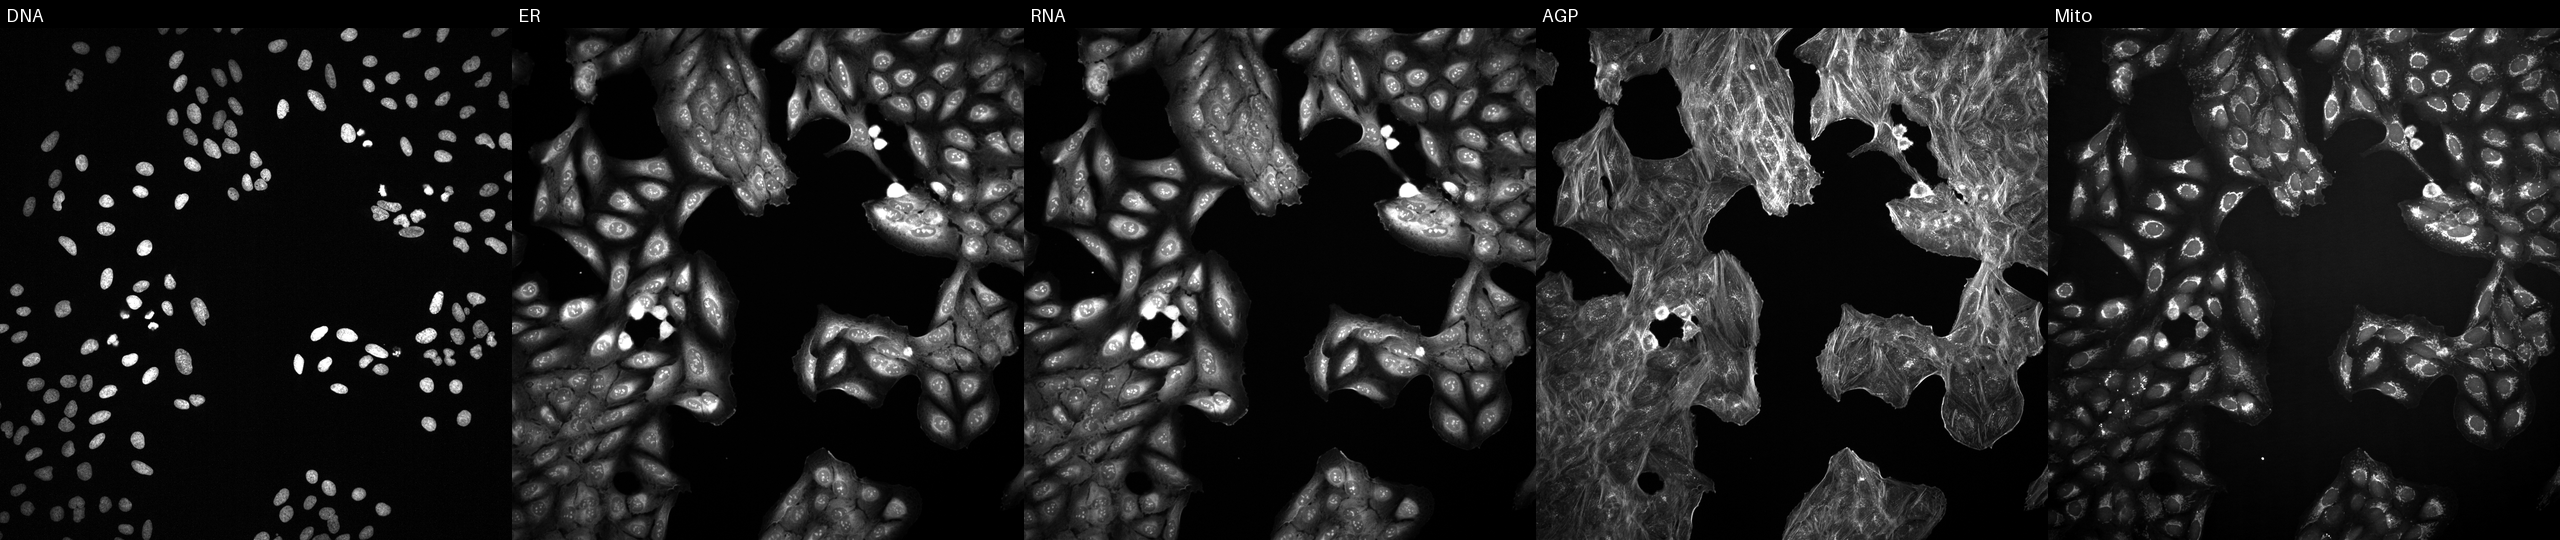
Panels show, left to right, Hoechst 33342, concanavalin A, SYTO 14, phalloidin and WGA, MitoTracker. U2OS osteosarcoma cells treated with DMSO vehicle only (negative control) (JUMP id JCP2022_033924). Cell Painting assay, JUMP-CP dataset. Source 2, plate 1053597936, well F21.